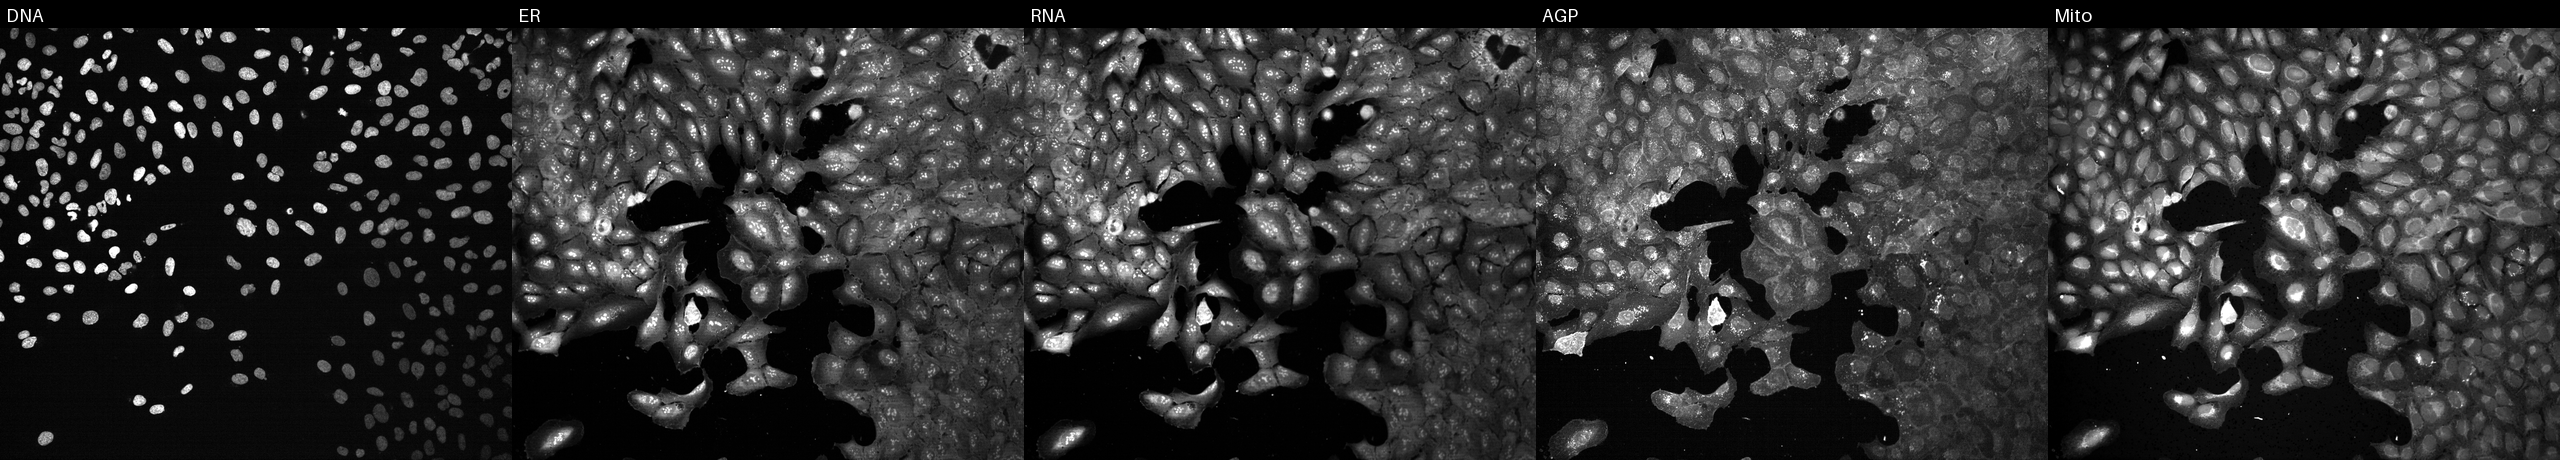
The five panels, left to right, show DNA, ER, RNA, AGP, and Mito. U2OS osteosarcoma cells CRISPR-edited to disrupt SULT4A1. Cell Painting assay, JUMP-CP dataset.